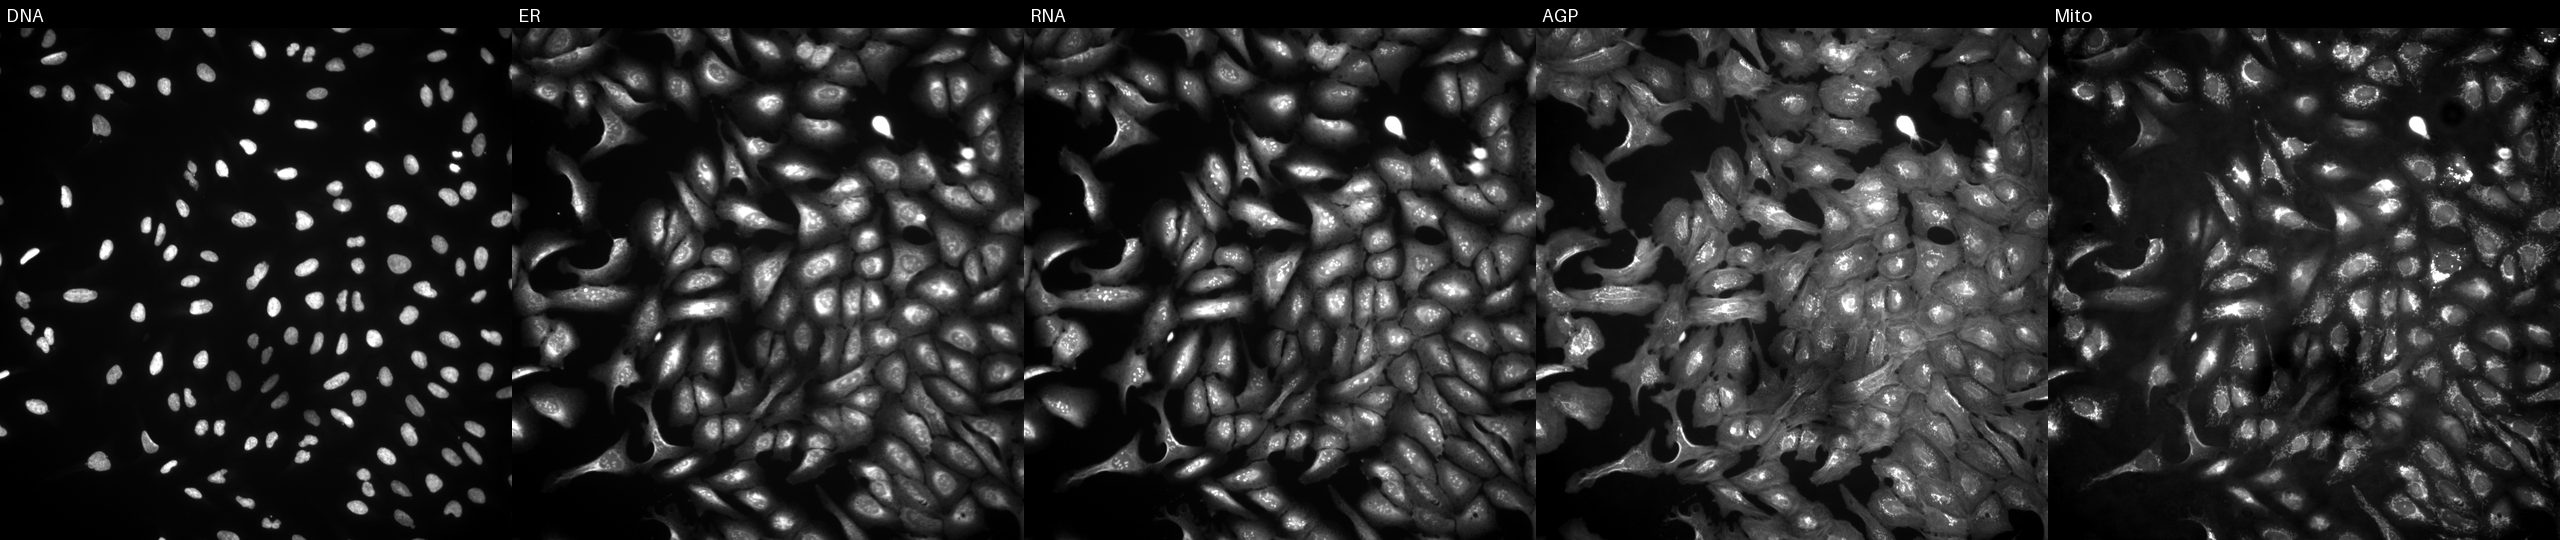
The five panels, left to right, show DNA (nuclei); ER (endoplasmic reticulum); RNA (nucleoli and cytoplasmic RNA); AGP (actin cytoskeleton, Golgi, and plasma membrane); Mito (mitochondria). U2OS osteosarcoma cells transduced with an ORF construct for ACTG1P17 (JUMP id JCP2022_909635). Cell Painting assay, JUMP-CP dataset.